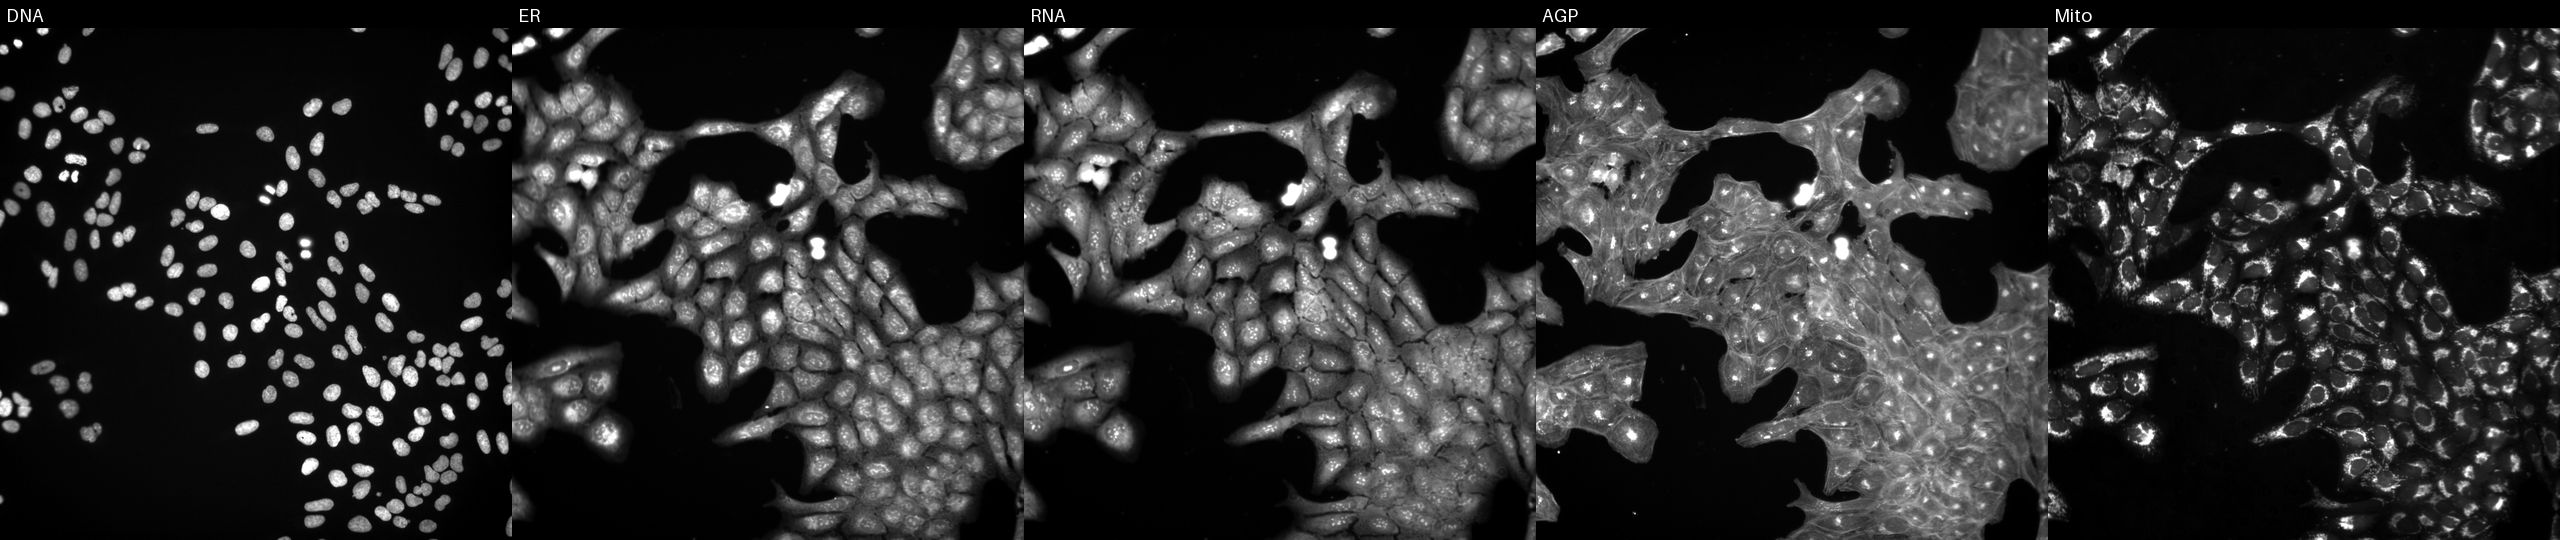
This image strip shows the five Cell Painting channels for a single field of U2OS cells perturbed with a small-molecule compound (InChIKey FNYLWPVRPXGIIP-UHFFFAOYSA-N) (JUMP id JCP2022_021857). Channels (left→right): Hoechst 33342, concanavalin A, SYTO 14, phalloidin and WGA, MitoTracker. Source 3, plate JCPQC051, well F01.